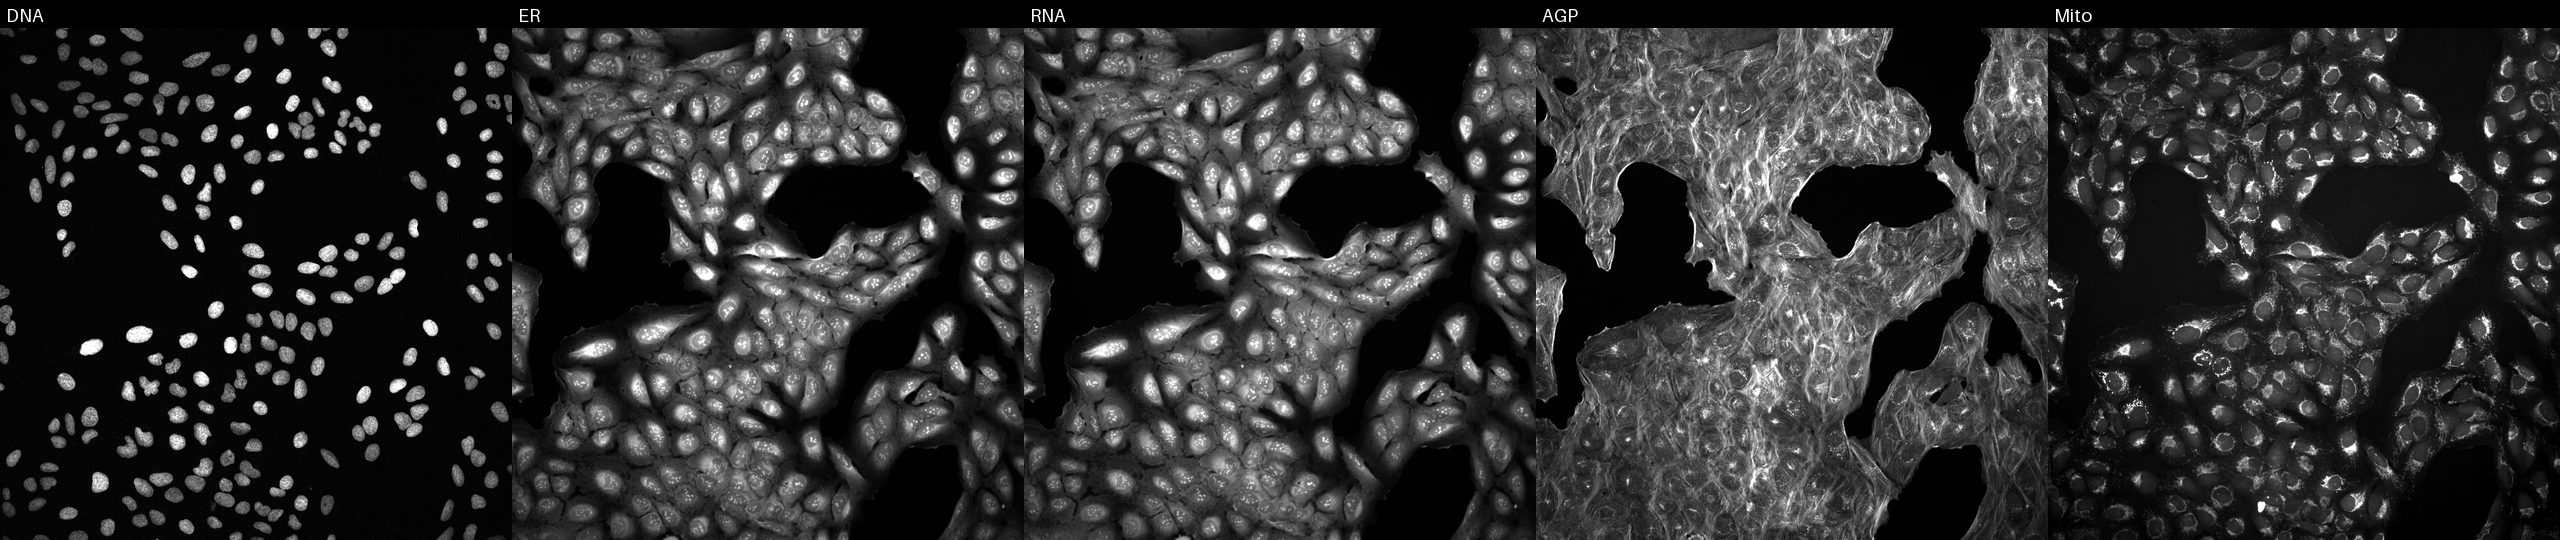
JUMP Cell Painting — COMPOUND plate. U2OS cells with an unidentified perturbation (not annotated in JUMP metadata). The five panels, left to right, show DNA, ER, RNA, AGP, and Mito.